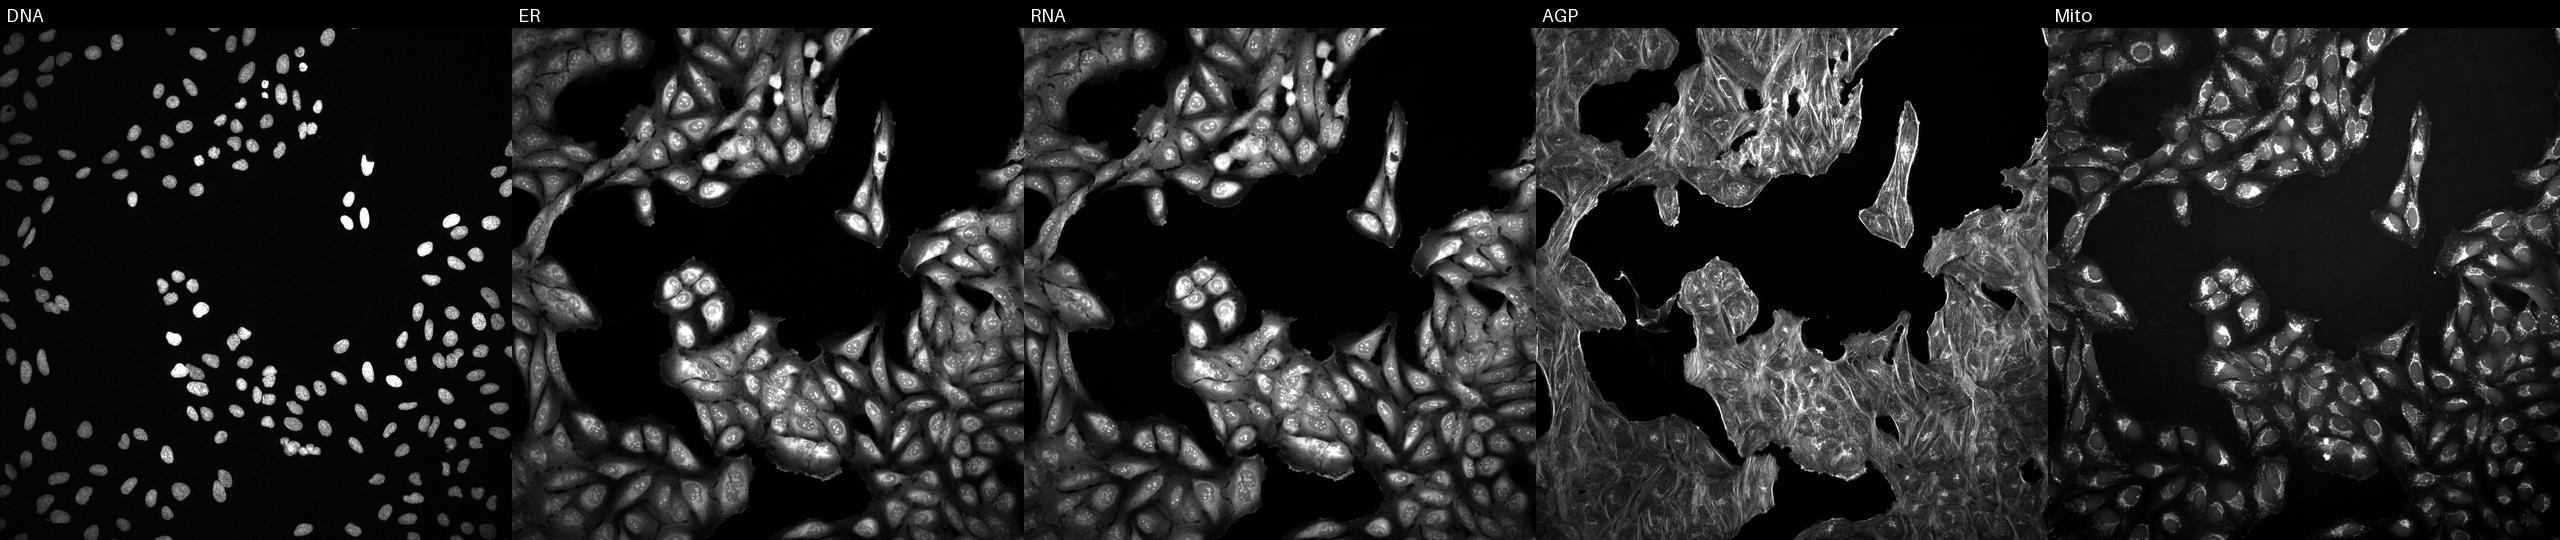
Panels show, left to right, DNA, ER, RNA, AGP, and Mito. U2OS osteosarcoma cells exposed to DMSO alone as a negative control. Cell Painting assay, JUMP-CP dataset. Source 2, plate 1053597936, well J12.